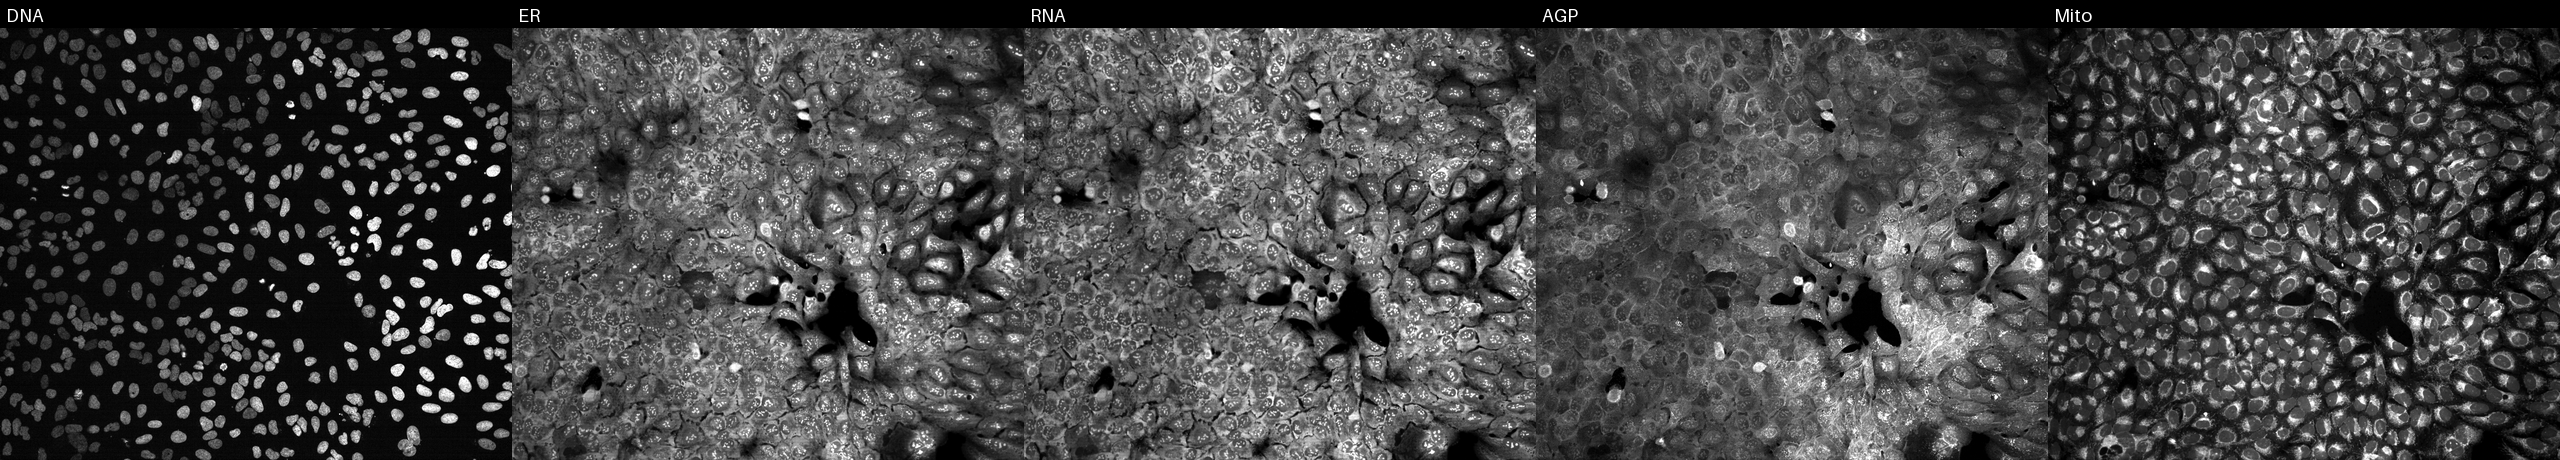
Five-channel Cell Painting image of U2OS cells CRISPR-edited to disrupt IL2RG (JUMP id JCP2022_803392). Panels show, left to right, DNA, ER, RNA, AGP, and Mito.